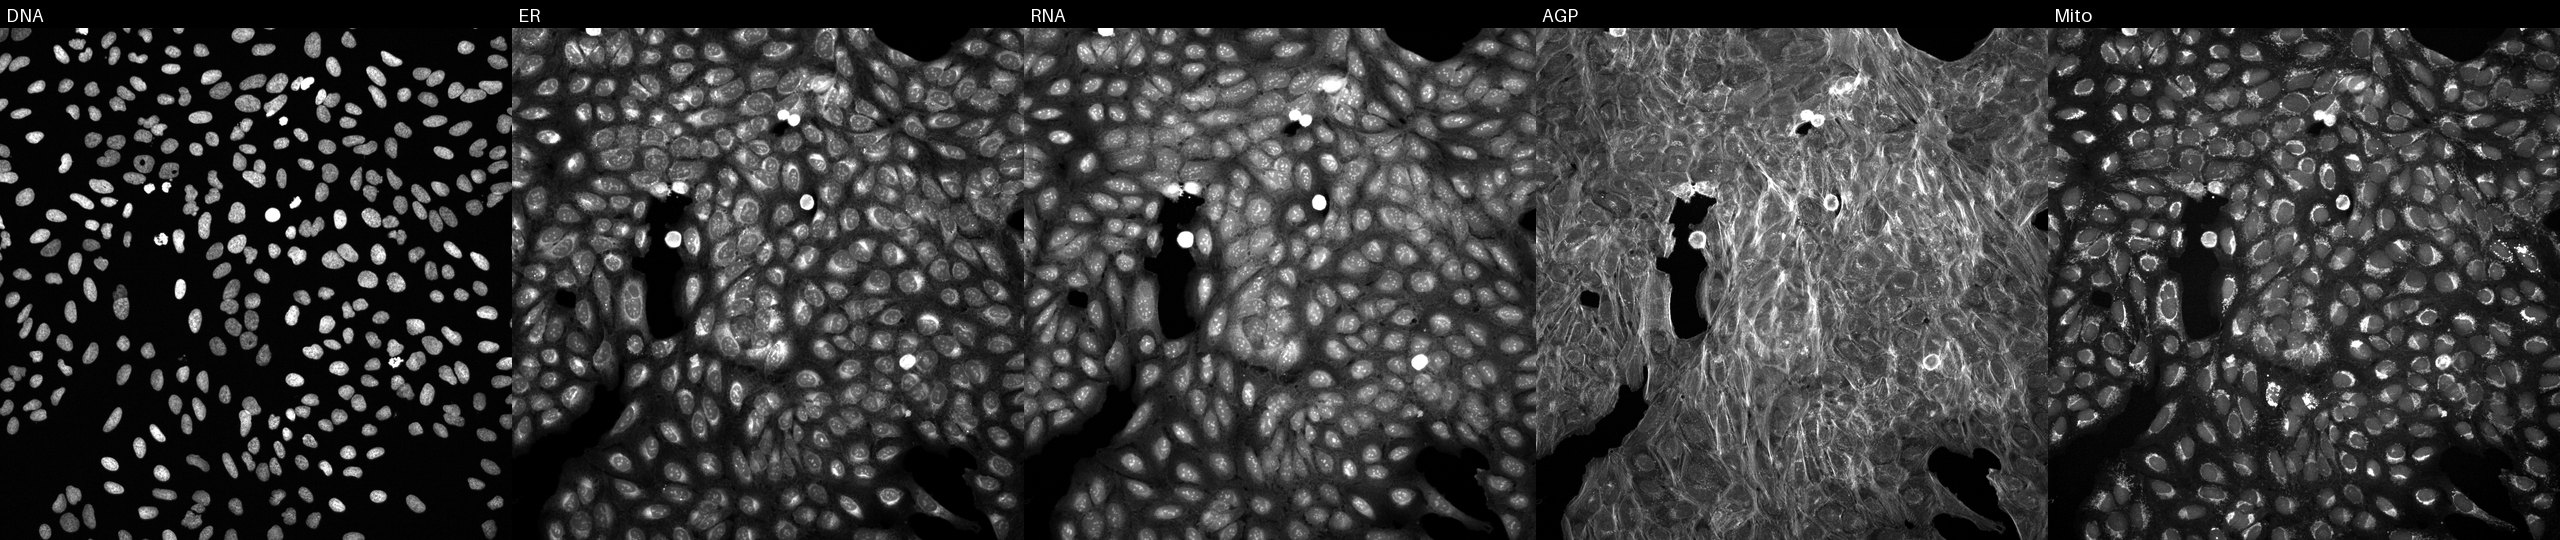
Panels show, left to right, Hoechst 33342, concanavalin A, SYTO 14, phalloidin and WGA, MitoTracker. U2OS osteosarcoma cells treated with a small-molecule compound (InChIKey GZNULNFCDFGUFK-UHFFFAOYSA-N). Cell Painting assay, JUMP-CP dataset.